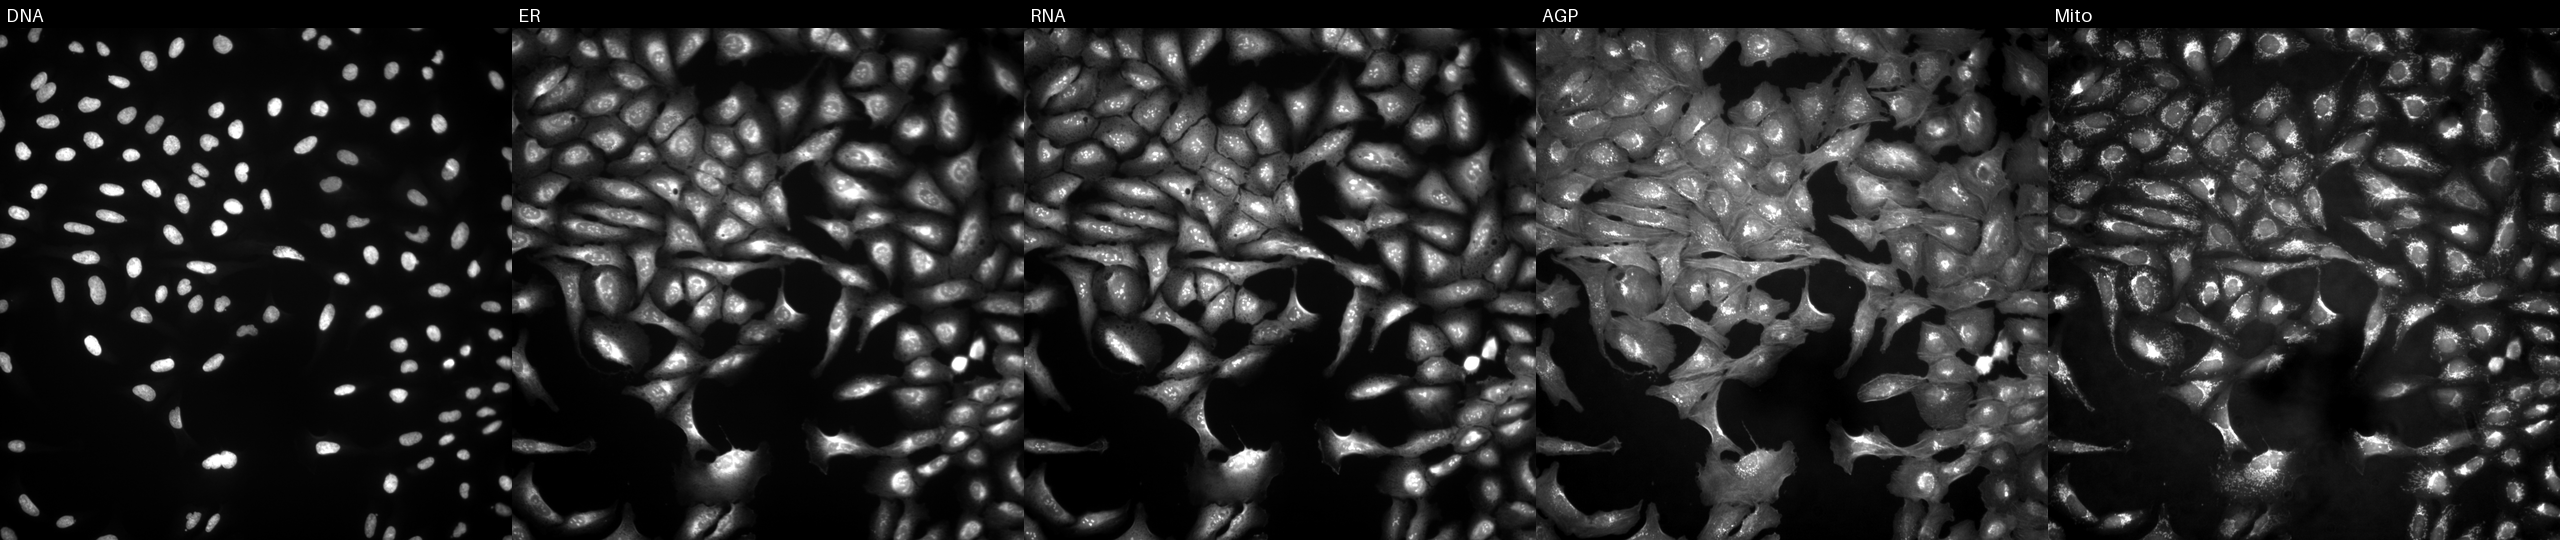
Panels show, left to right, DNA (nuclei); ER (endoplasmic reticulum); RNA (nucleoli and cytoplasmic RNA); AGP (actin cytoskeleton, Golgi, and plasma membrane); Mito (mitochondria). U2OS osteosarcoma cells expressing BFP (ORF negative control) (JUMP id JCP2022_915128). Cell Painting assay, JUMP-CP dataset. Source 4, plate BR00124790, well E19.